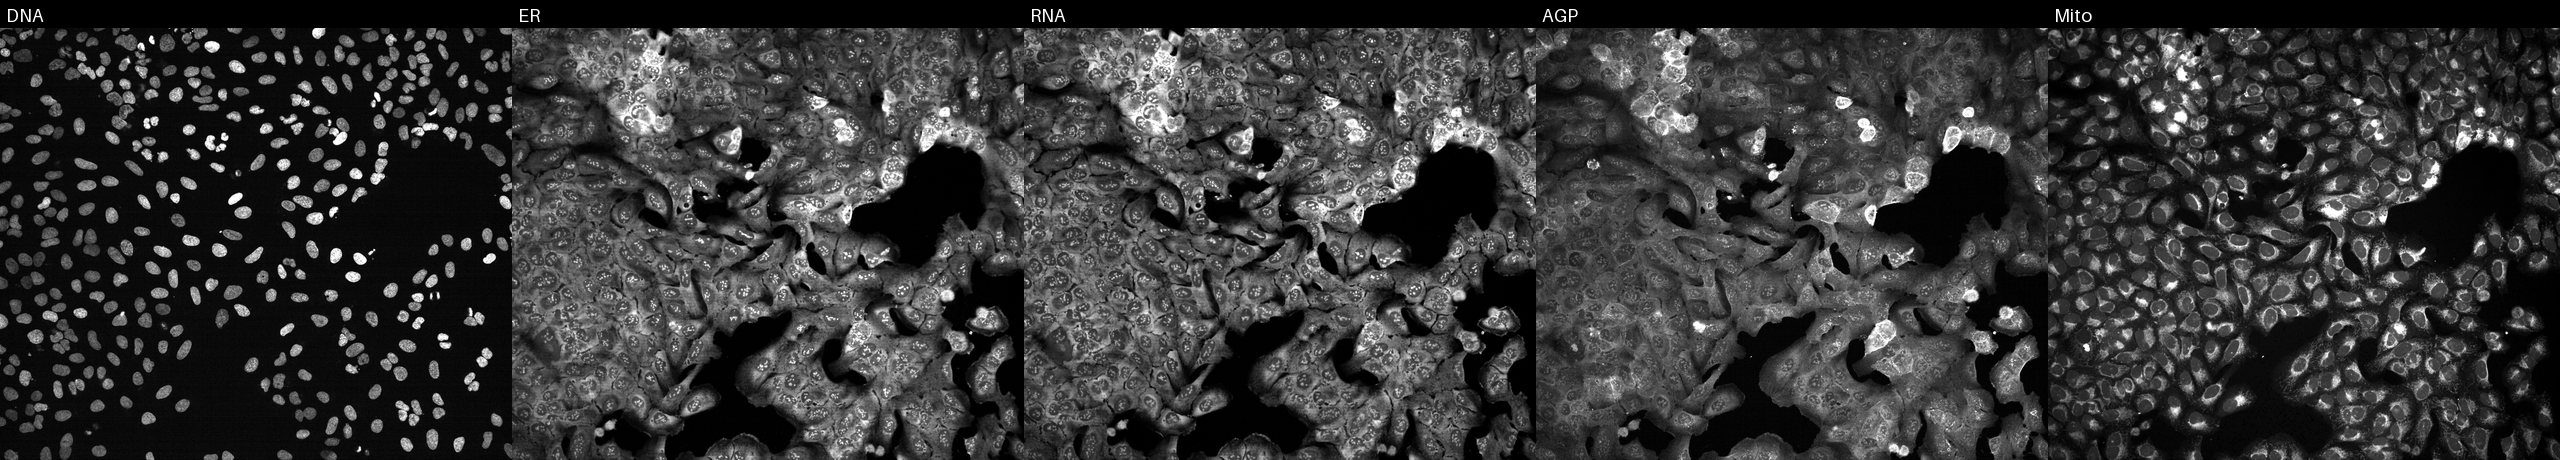
Five-channel Cell Painting image of U2OS cells with FUT1 knocked out by CRISPR (JUMP id JCP2022_802510). Panels show, left to right, DNA, ER, RNA, AGP, and Mito.